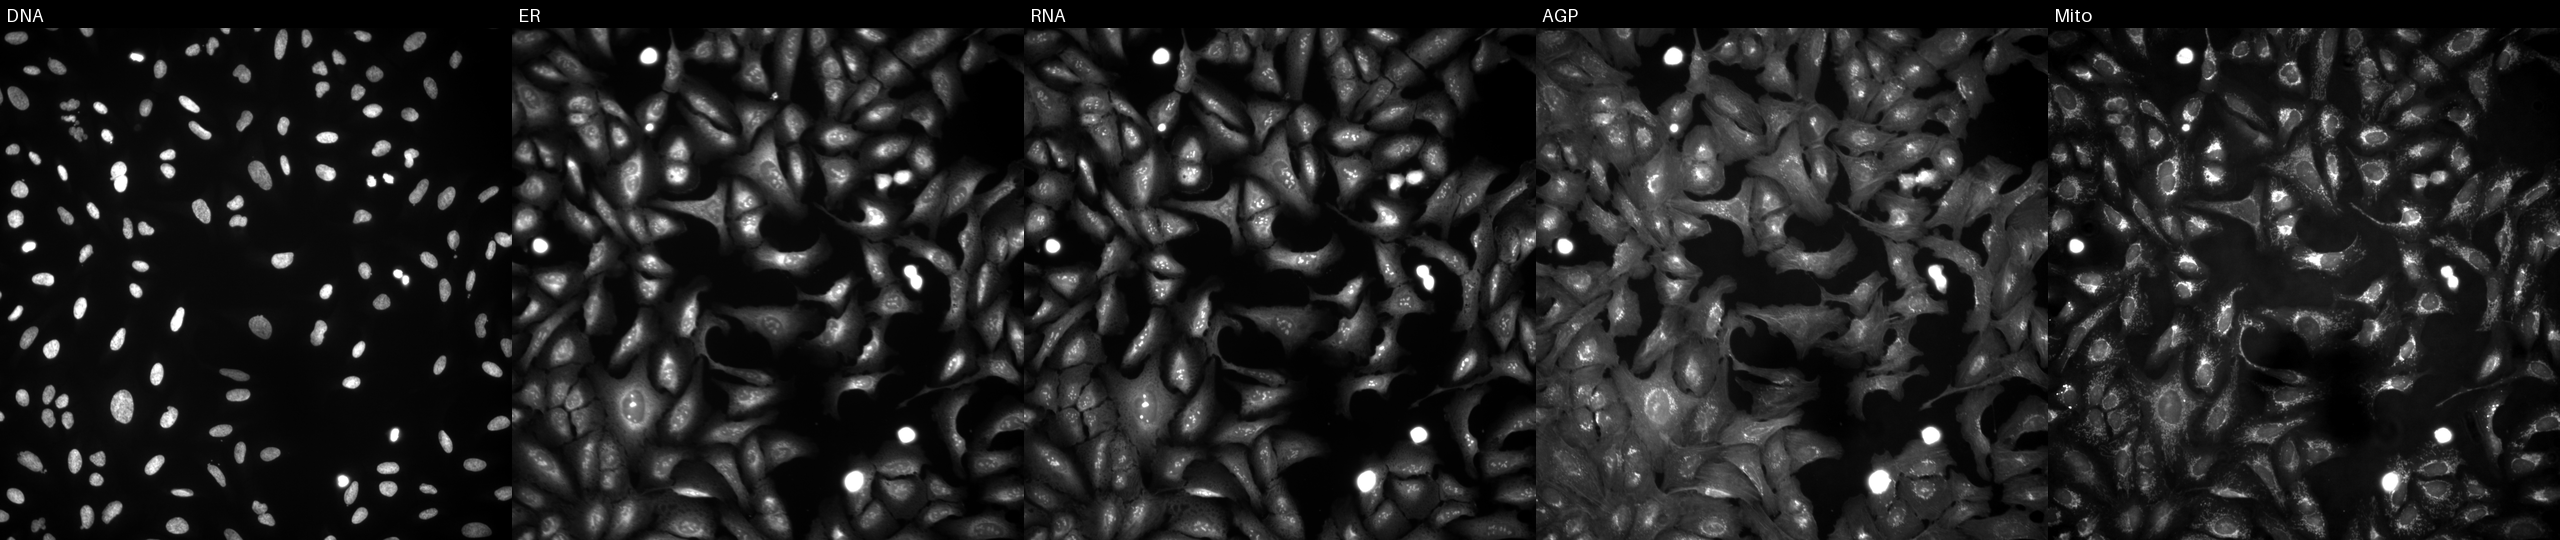
This image strip shows the five Cell Painting channels for a single field of U2OS cells transduced with an ORF construct for ERICH2. Channels (left→right): DNA (nuclei); ER (endoplasmic reticulum); RNA (nucleoli and cytoplasmic RNA); AGP (actin cytoskeleton, Golgi, and plasma membrane); Mito (mitochondria).